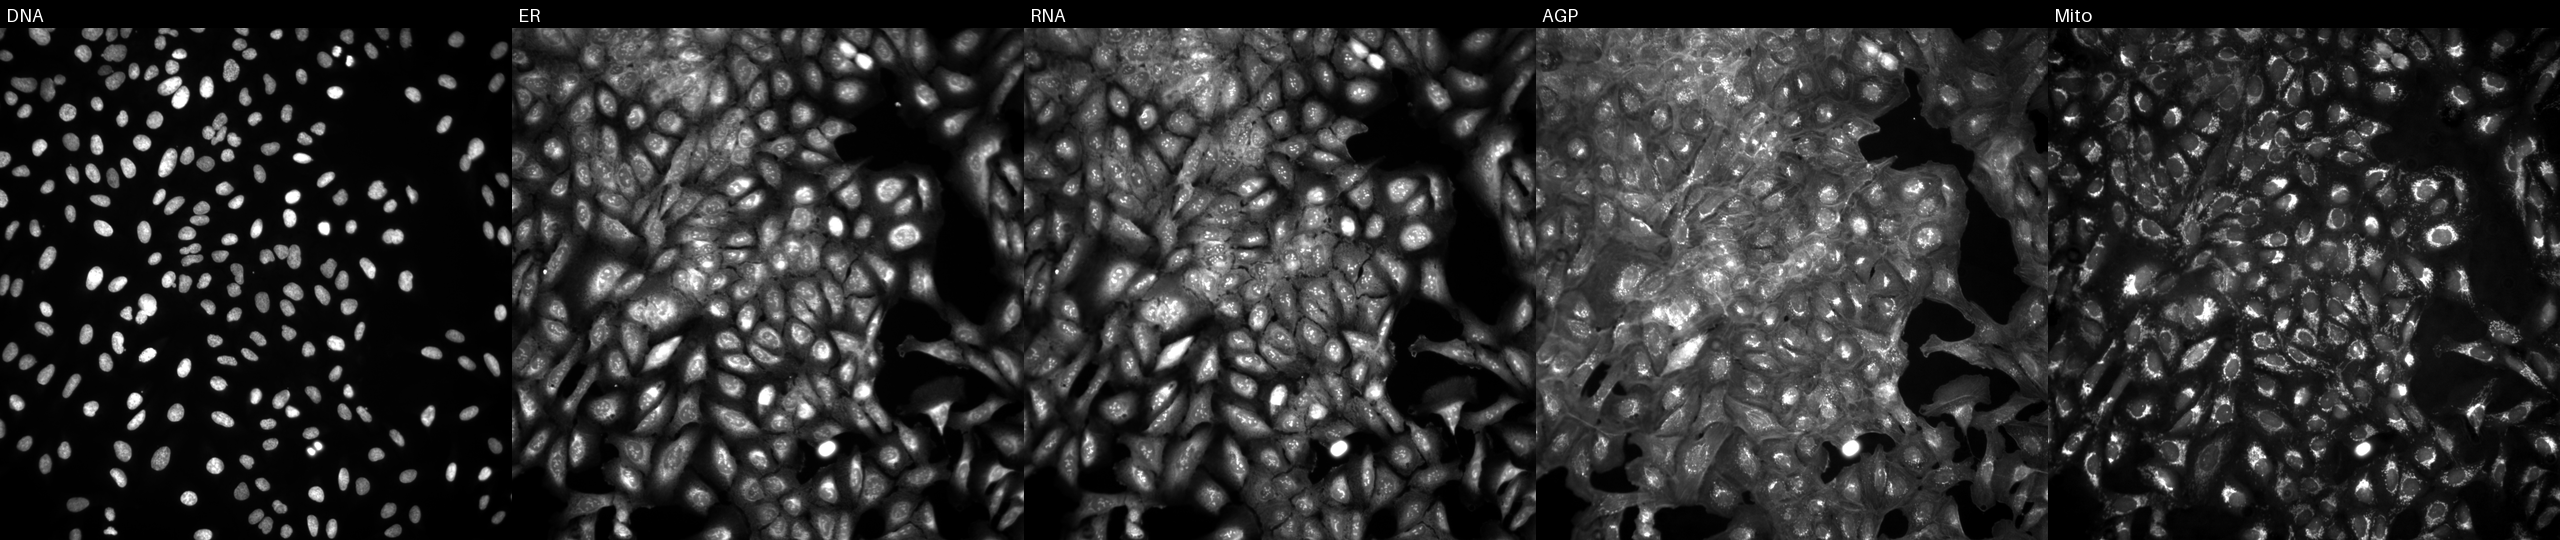
Five-channel Cell Painting image of U2OS cells untreated (empty-well control) (JUMP id JCP2022_999999). From left to right: DNA (nuclei); ER (endoplasmic reticulum); RNA (nucleoli and cytoplasmic RNA); AGP (actin cytoskeleton, Golgi, and plasma membrane); Mito (mitochondria). Source 4, plate BR00124793, well I23.